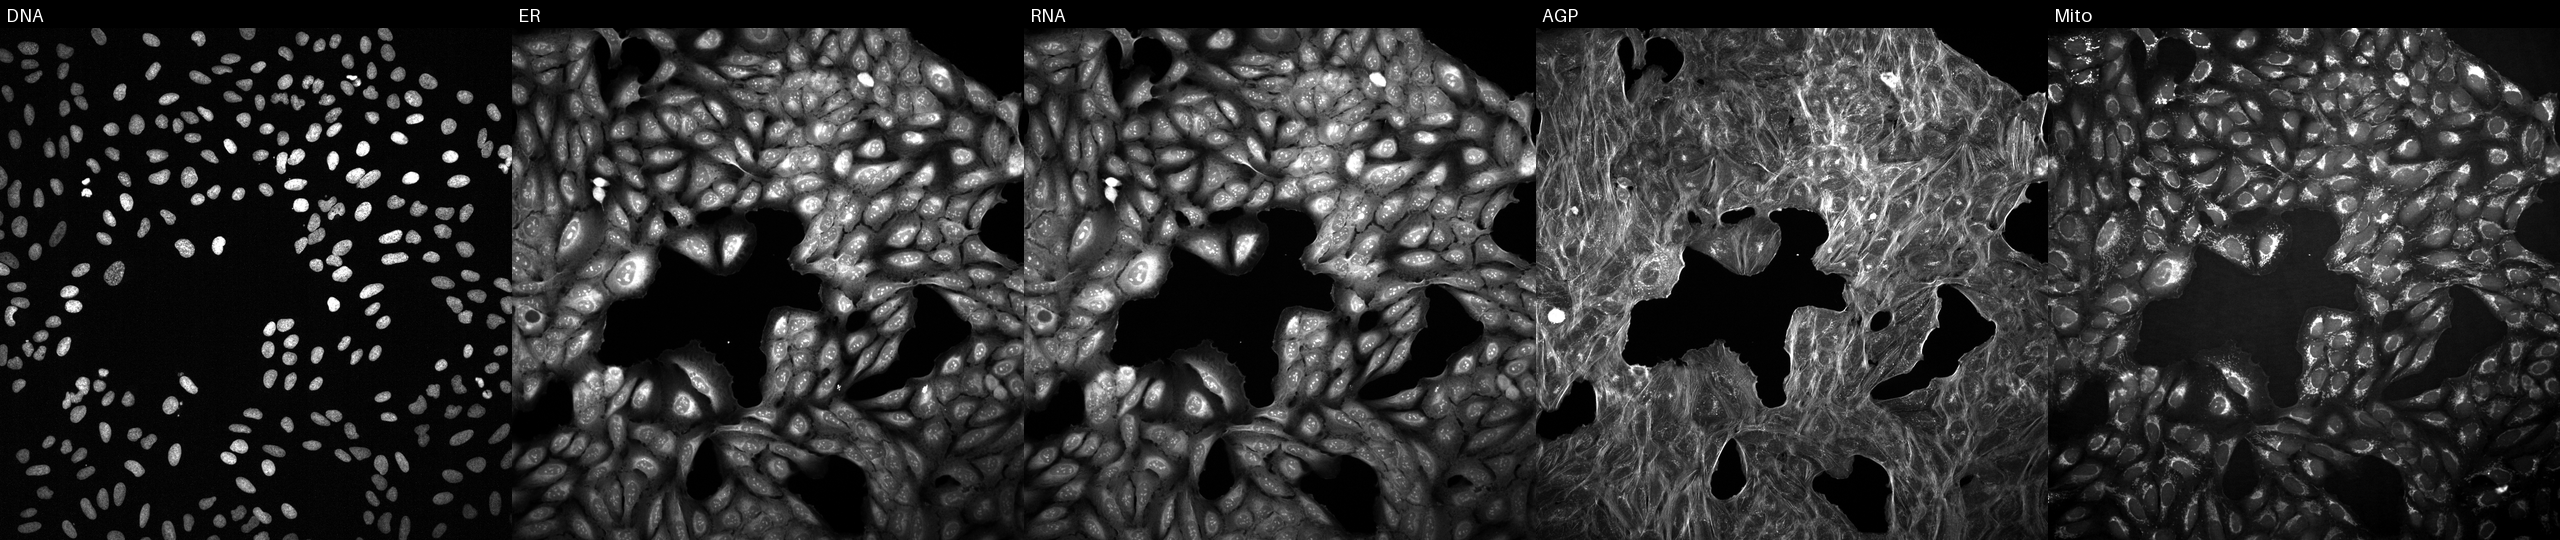
This image strip shows the five Cell Painting channels for a single field of U2OS cells treated with a small-molecule compound (InChIKey UUDFZHGYDLBJOE-UHFFFAOYSA-N) (JUMP id JCP2022_091582). The five panels, left to right, show DNA (nuclei); ER (endoplasmic reticulum); RNA (nucleoli and cytoplasmic RNA); AGP (actin cytoskeleton, Golgi, and plasma membrane); Mito (mitochondria).